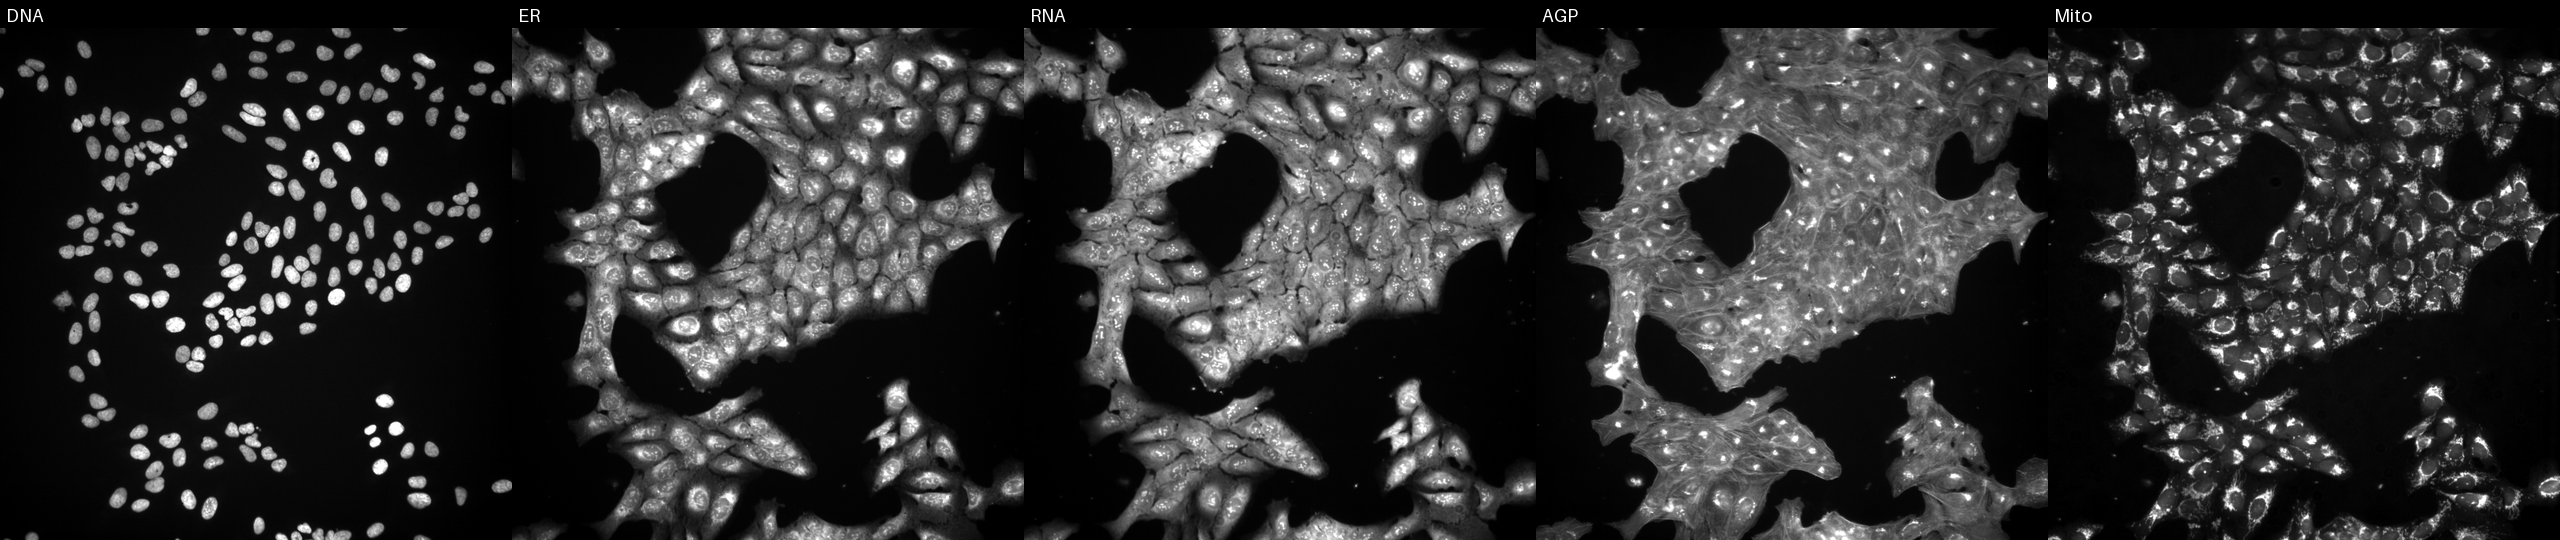
High-content fluorescence microscopy (Cell Painting). Cell line: U2OS. Perturbation: exposed to DMSO alone as a negative control. Panels show, left to right, Hoechst 33342, concanavalin A, SYTO 14, phalloidin and WGA, MitoTracker.